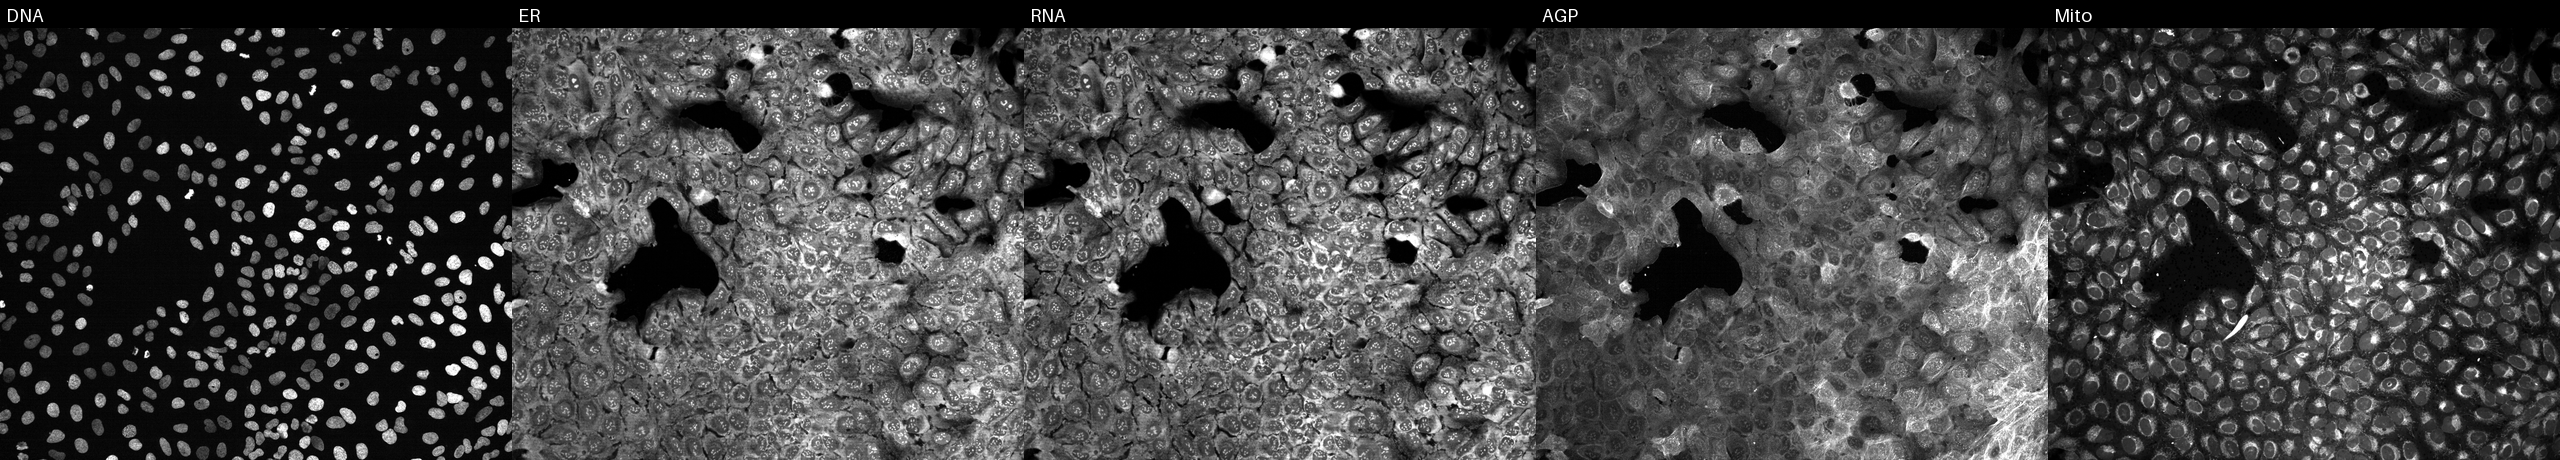
Five-channel Cell Painting image of U2OS cells with no CRISPR guide (negative control). The five panels, left to right, show DNA (nuclei); ER (endoplasmic reticulum); RNA (nucleoli and cytoplasmic RNA); AGP (actin cytoskeleton, Golgi, and plasma membrane); Mito (mitochondria). Source 13, plate CP-CC9-R2-01, well E02.